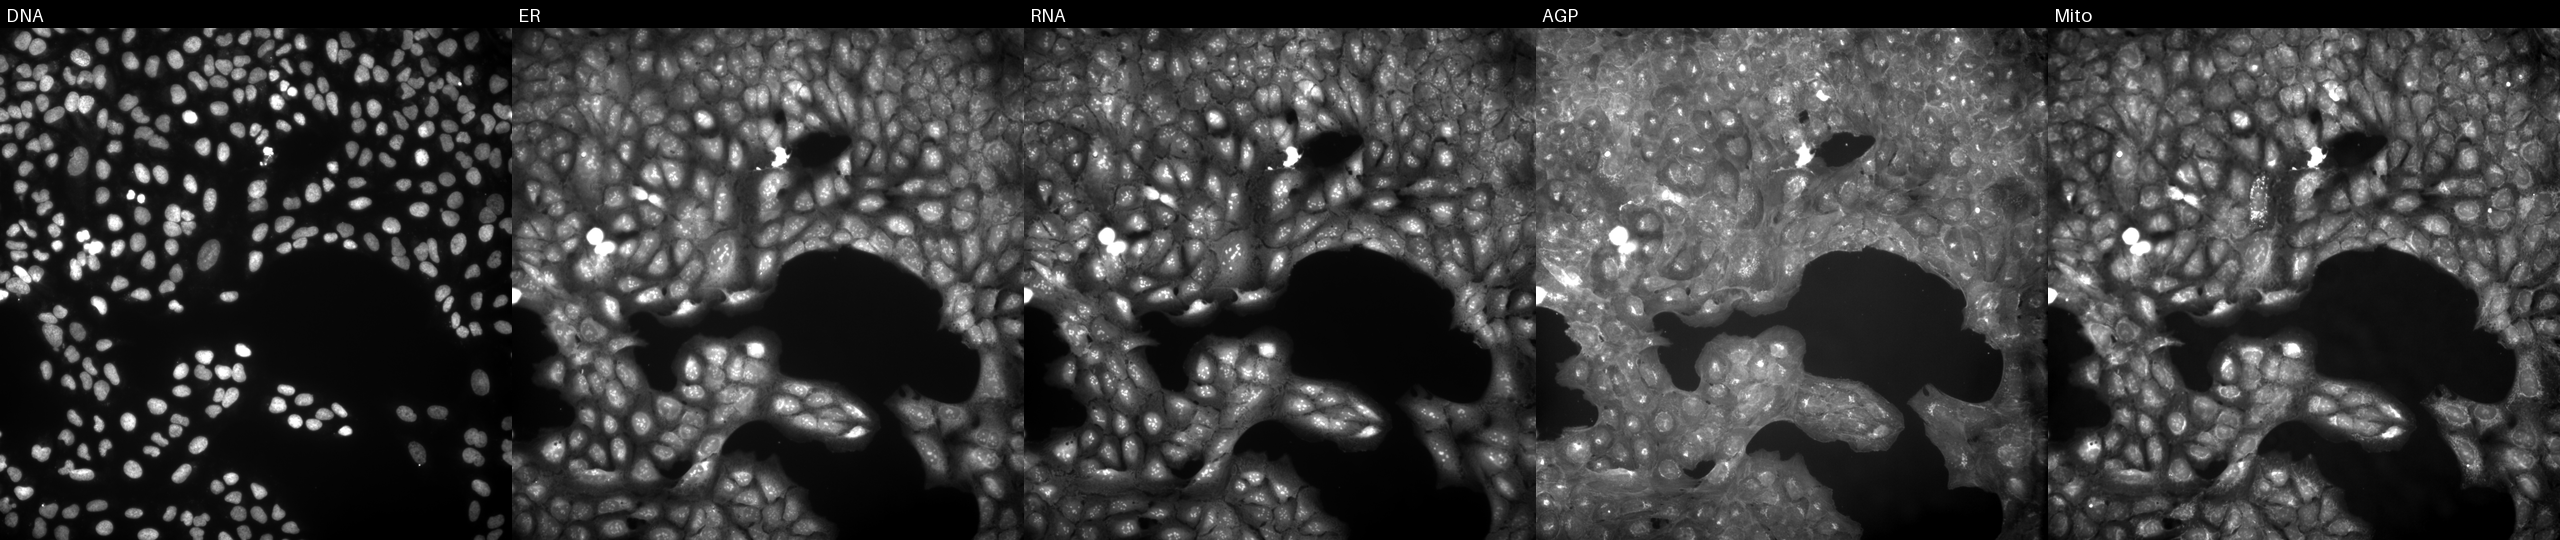
High-content fluorescence microscopy (Cell Painting). Cell line: U2OS. Perturbation: exposed to a small-molecule compound (InChIKey OPPCVEVPKHRJNY-UHFFFAOYSA-N) [SMILES: NS(=O)(=O)c1ccc(N2N=C(c3ccccc3)CC2c2ccccc2)cc1] (JUMP id JCP2022_065327). The five panels, left to right, show DNA, ER, RNA, AGP, and Mito.